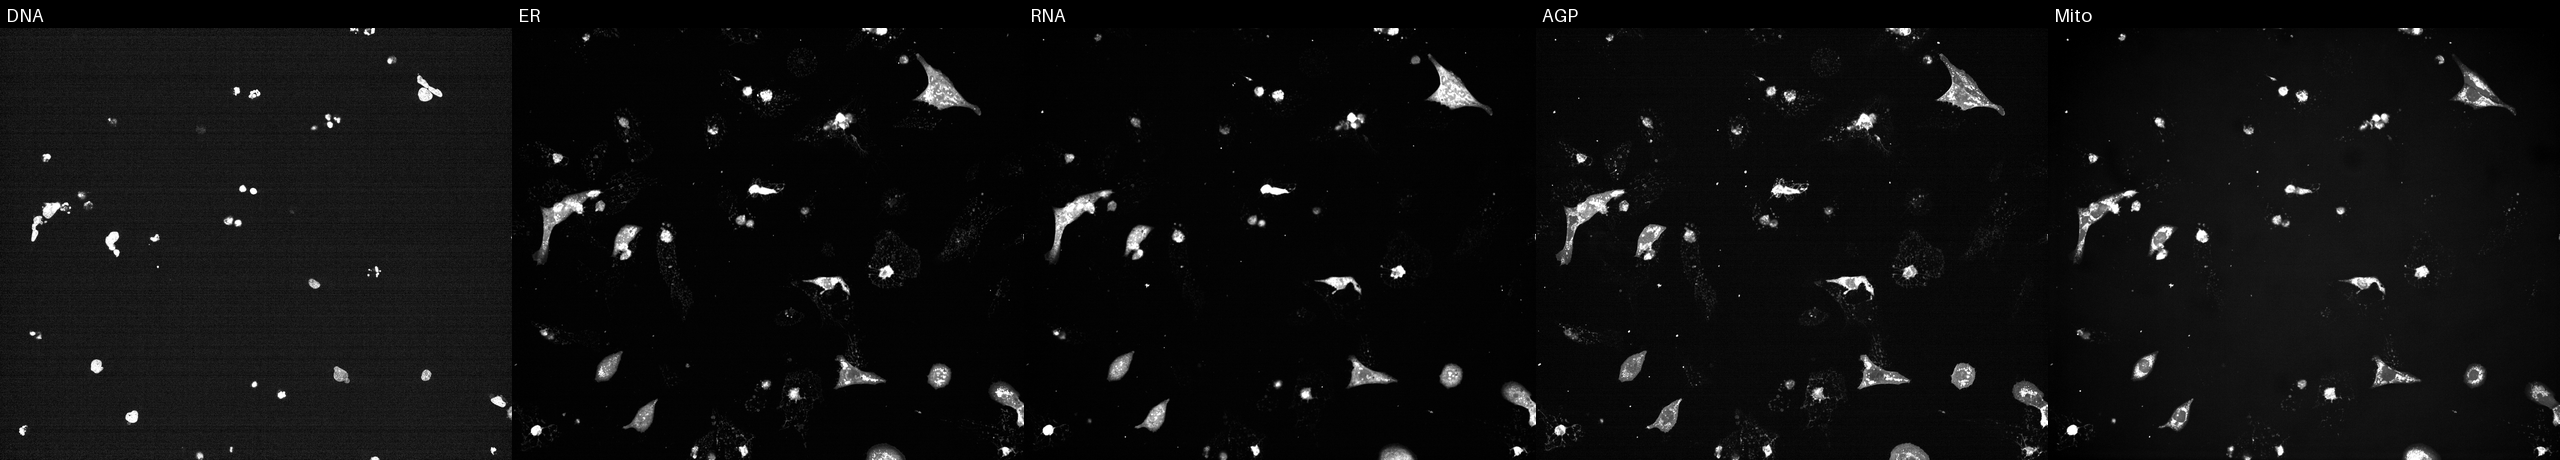
JUMP Cell Painting — TARGET2 plate. U2OS cells exposed to a small-molecule compound (InChIKey MJSHVHLADKXCML-UHFFFAOYSA-N) [SMILES: CCCCN=c1nc2c(c[nH]1)c(-c1ccc(CN3CCN(C)CC3)cc1)cn2C1CCC(O)CC1]. Panels show, left to right, Hoechst 33342, concanavalin A, SYTO 14, phalloidin and WGA, MitoTracker.